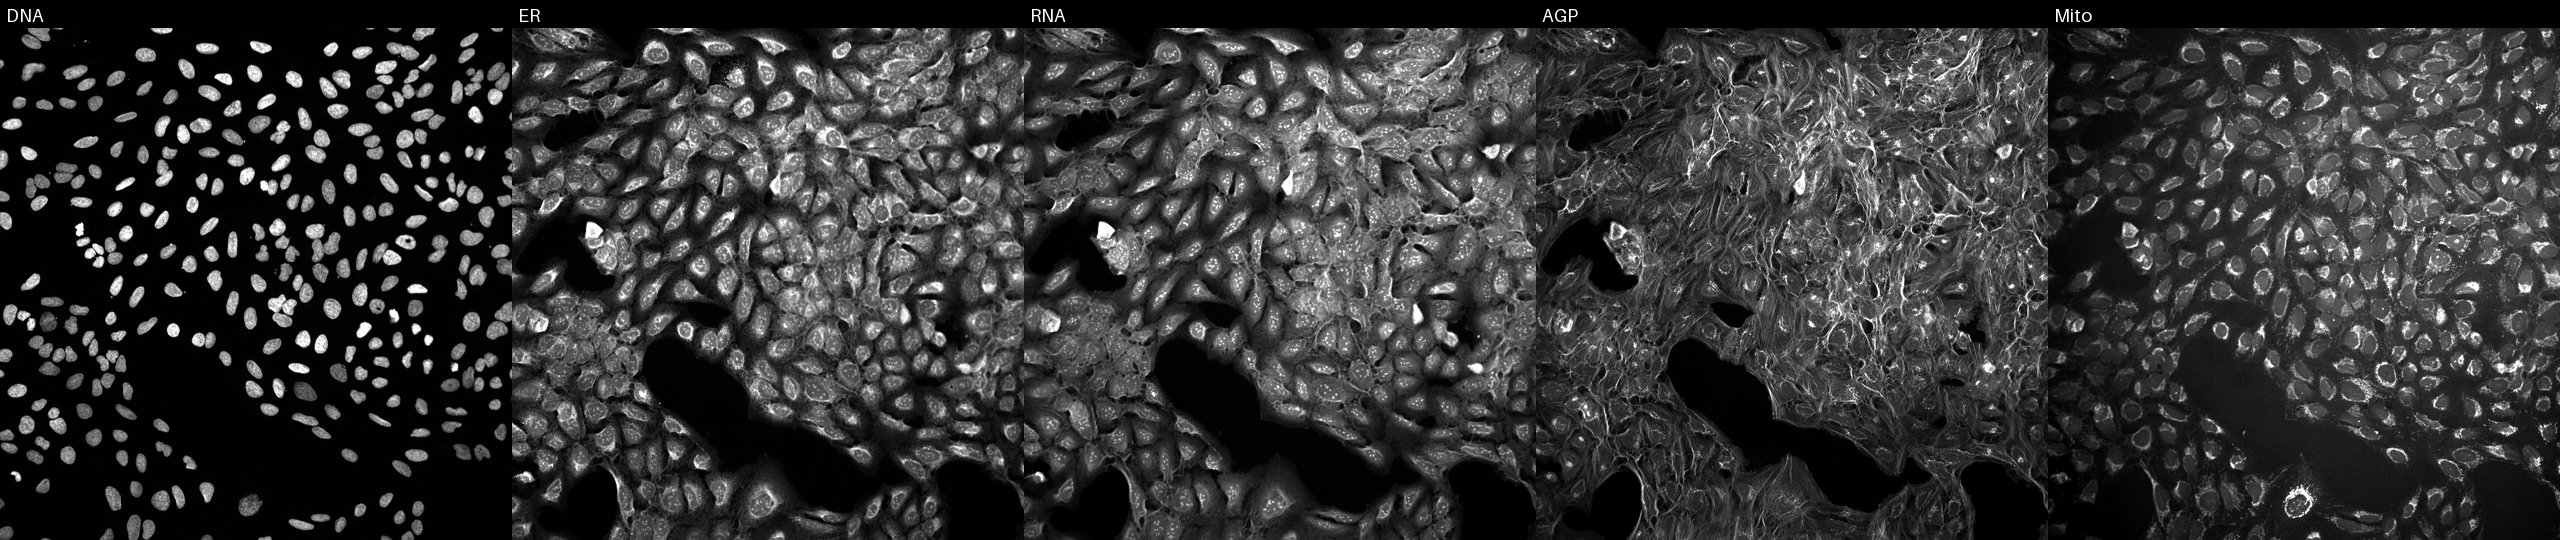
This image strip shows the five Cell Painting channels for a single field of U2OS cells exposed to a small-molecule compound (InChIKey OQXNFTYUXCKDJE-UHFFFAOYSA-N). From left to right: Hoechst 33342, concanavalin A, SYTO 14, phalloidin and WGA, MitoTracker. Source 10, plate Dest210531-152324, well M07.